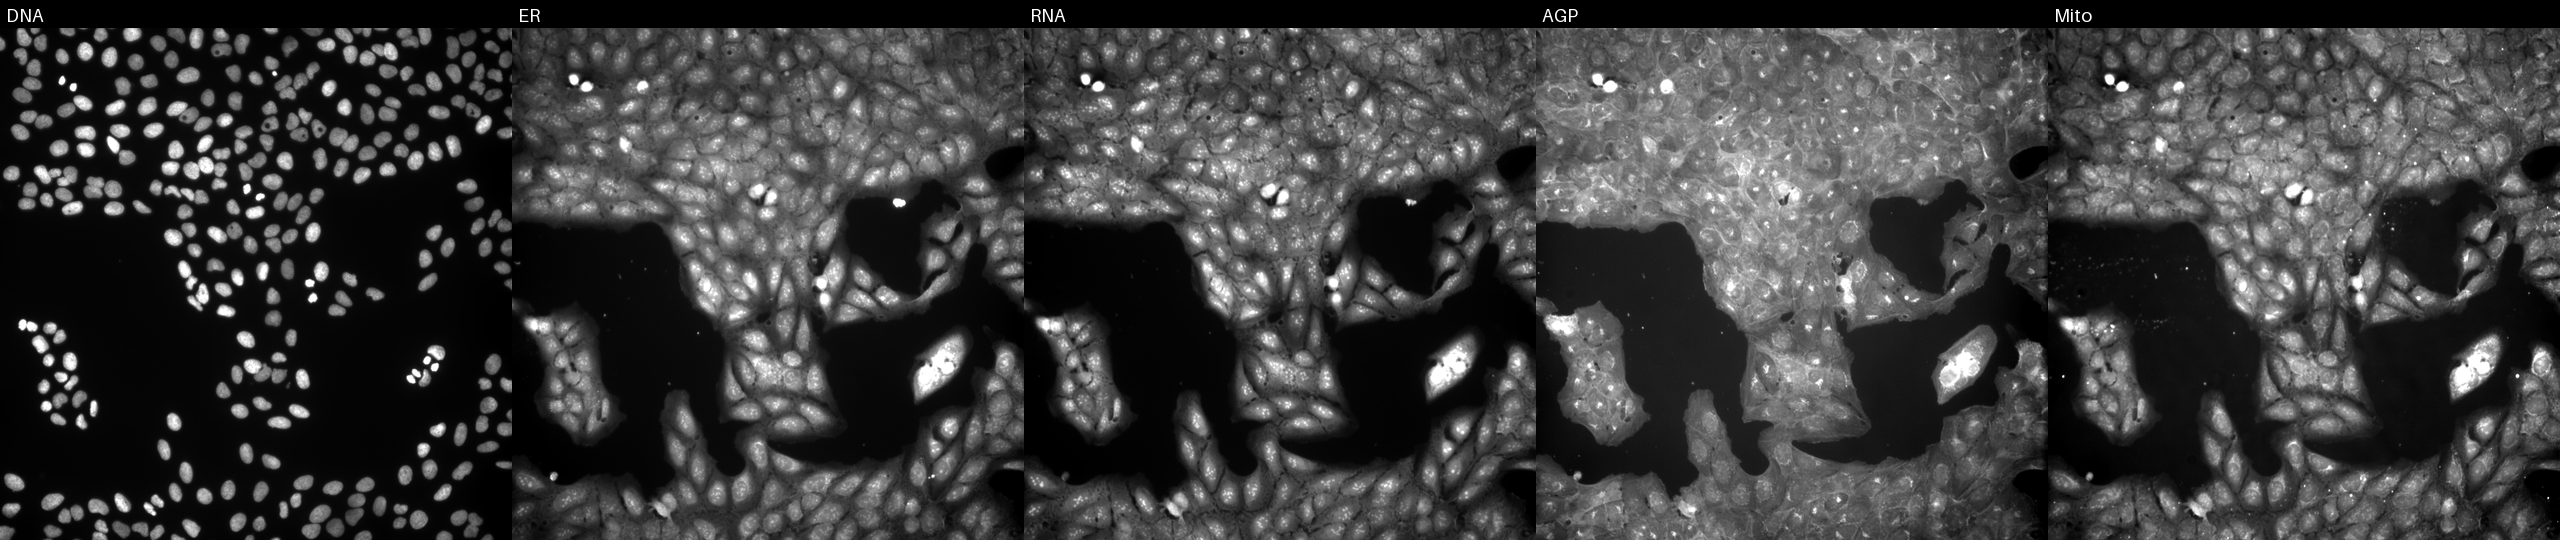
From left to right: DNA, ER, RNA, AGP, and Mito. U2OS osteosarcoma cells treated with a small-molecule compound (InChIKey WWSPBRQCRFZNHV-UHFFFAOYSA-N) (JUMP id JCP2022_101700). Cell Painting assay, JUMP-CP dataset.